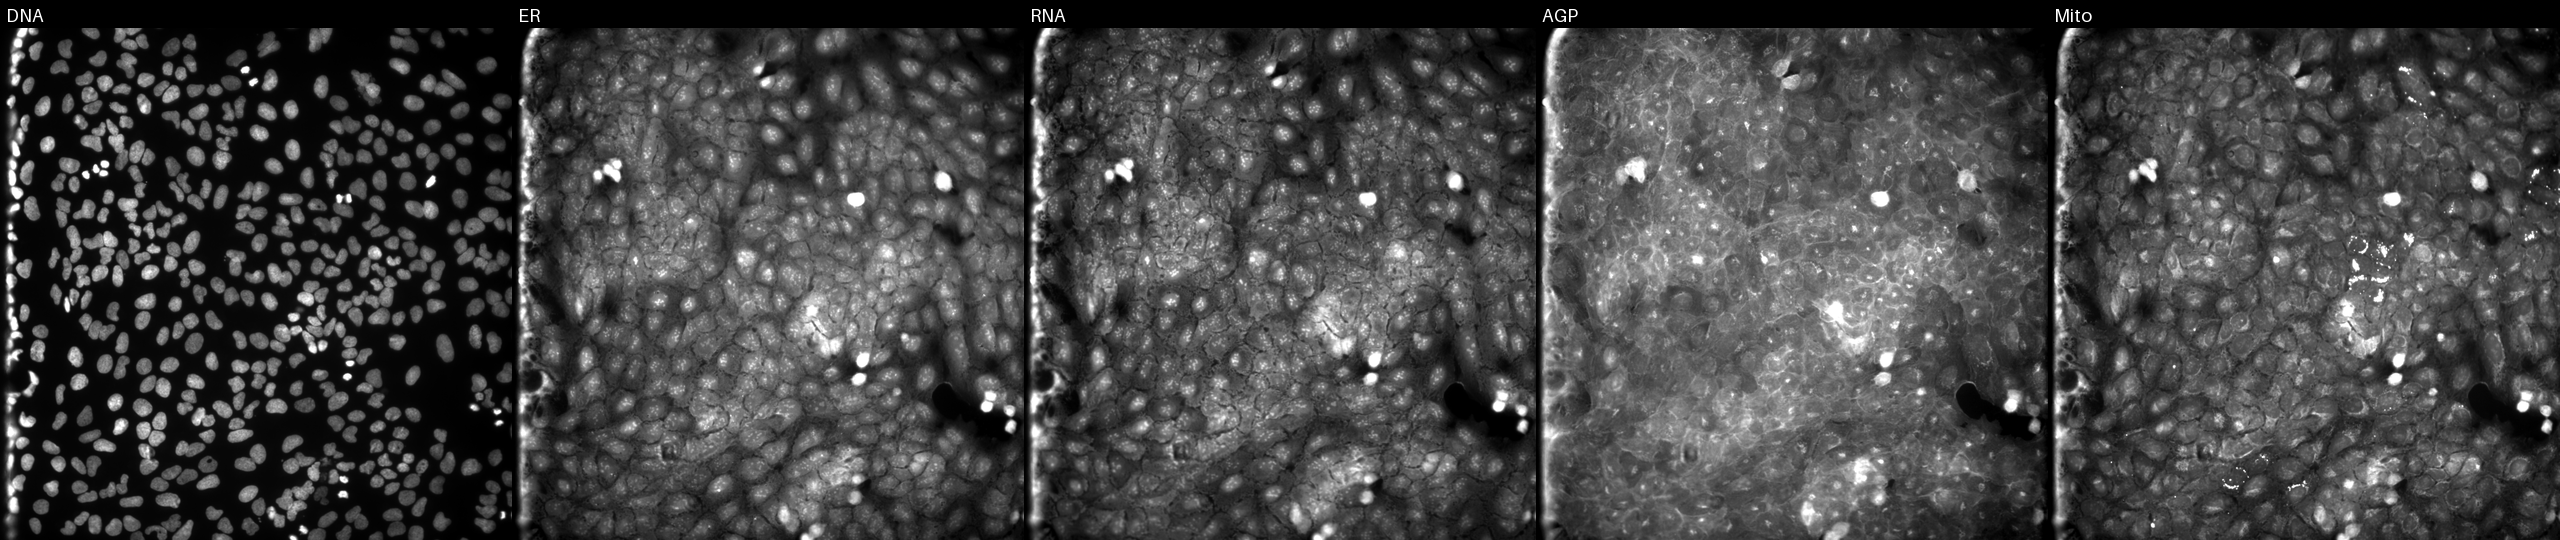
JUMP Cell Painting — COMPOUND plate. U2OS cells exposed to a small-molecule compound (InChIKey BVZRGNZDCJDWII-UHFFFAOYSA-N) (JUMP id JCP2022_009038). Channels (left→right): DNA (nuclei); ER (endoplasmic reticulum); RNA (nucleoli and cytoplasmic RNA); AGP (actin cytoskeleton, Golgi, and plasma membrane); Mito (mitochondria). Source 9, plate GR00003382, well P08.